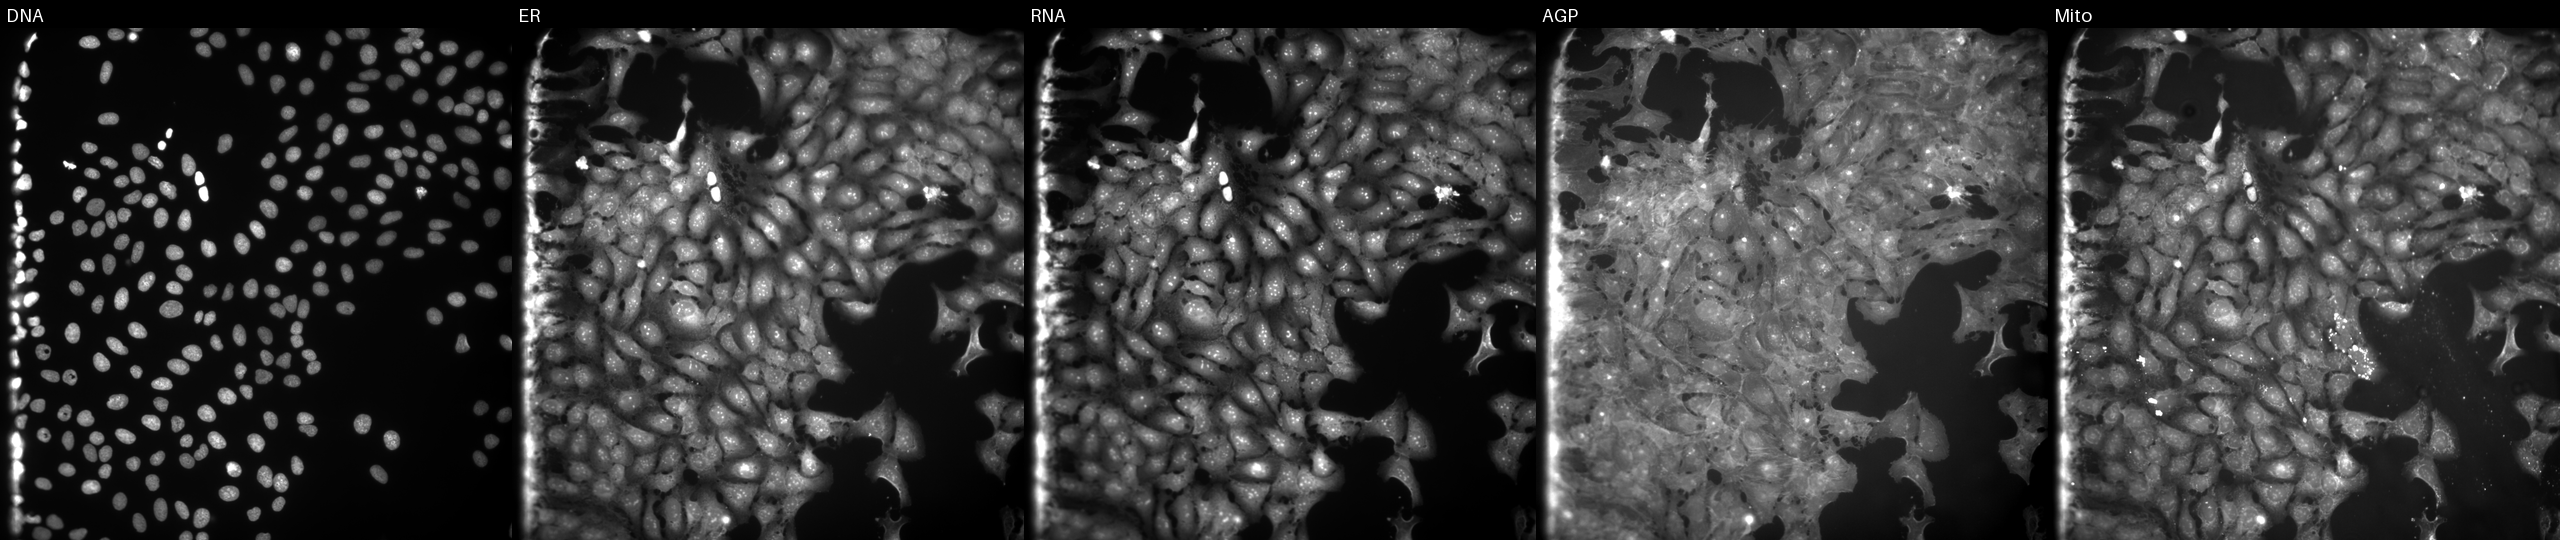
U2OS cells, Cell Painting assay, exposed to the positive-control compound FK-866 (JUMP id JCP2022_046054). The five panels, left to right, show DNA (nuclei); ER (endoplasmic reticulum); RNA (nucleoli and cytoplasmic RNA); AGP (actin cytoskeleton, Golgi, and plasma membrane); Mito (mitochondria). Each panel is percentile-stretched 16-bit fluorescence.